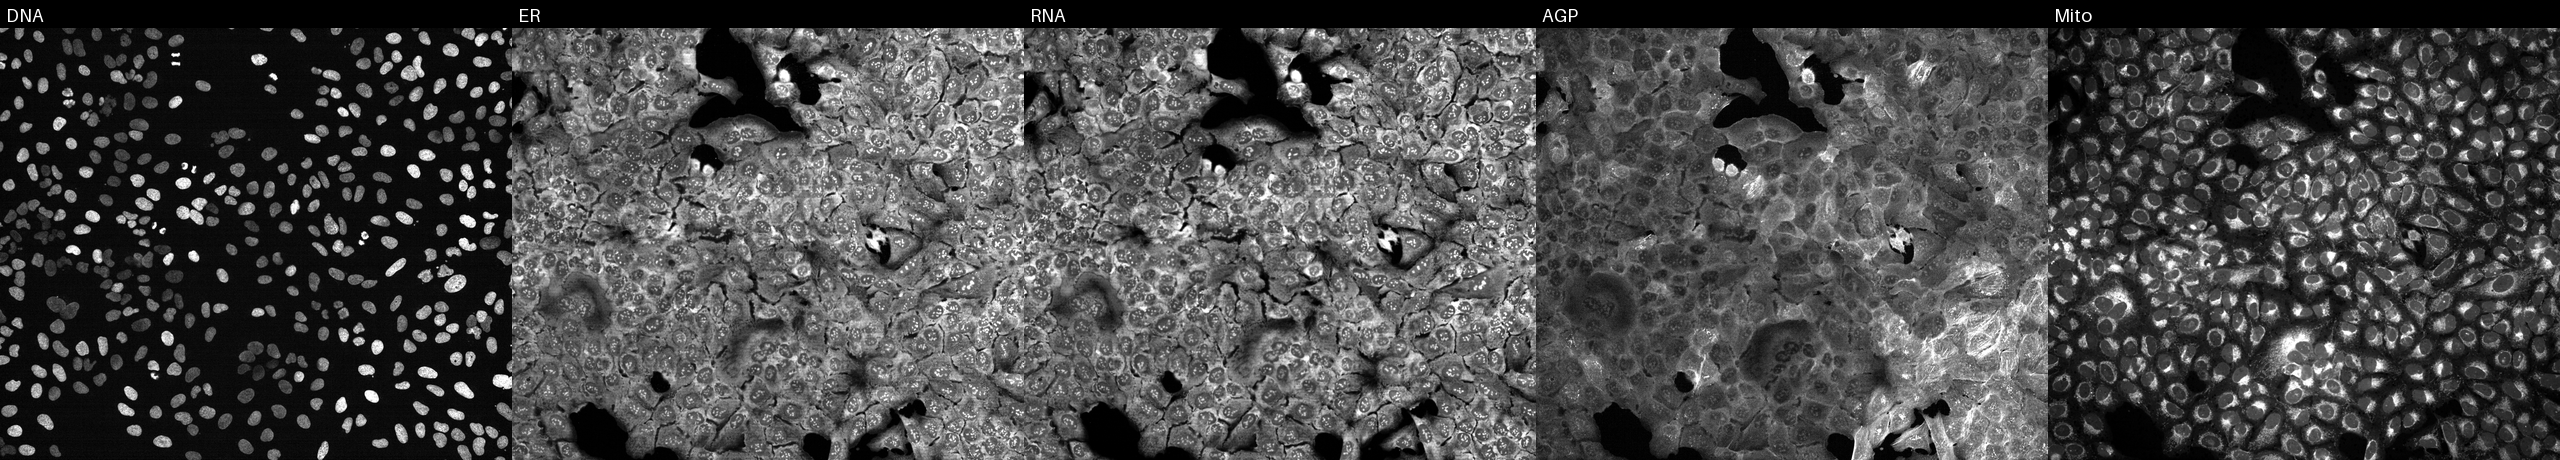
JUMP Cell Painting — CRISPR plate. U2OS cells with IL13RA1 knocked out by CRISPR (JUMP id JCP2022_803368). The five panels, left to right, show DNA, ER, RNA, AGP, and Mito.